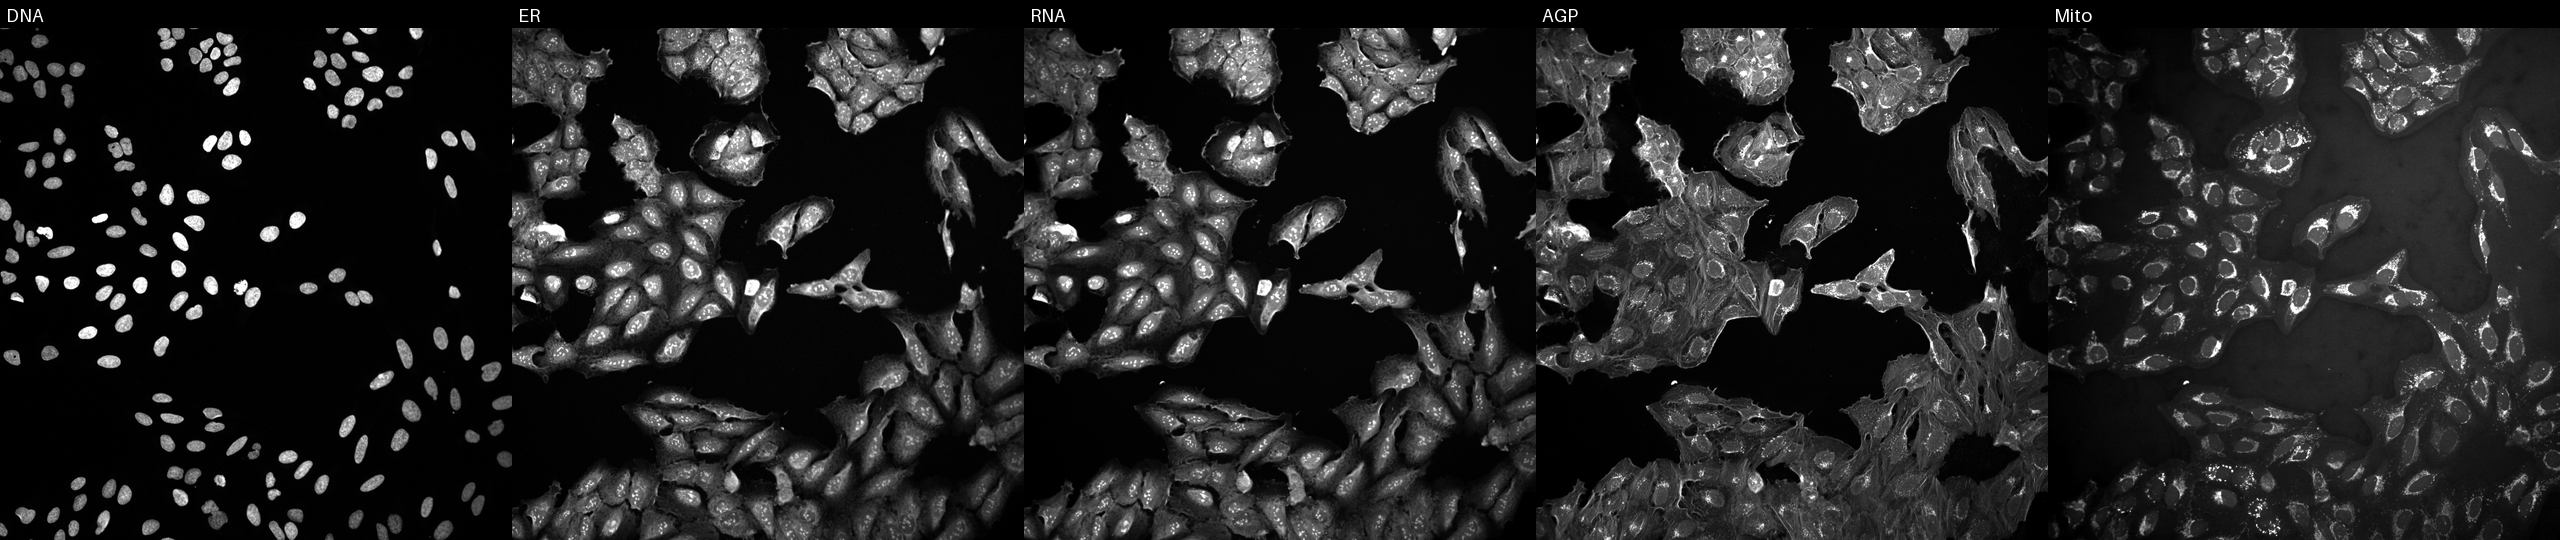
JUMP Cell Painting — COMPOUND plate. U2OS cells untreated (empty-well control) (JUMP id JCP2022_999999). From left to right: DNA, ER, RNA, AGP, and Mito.